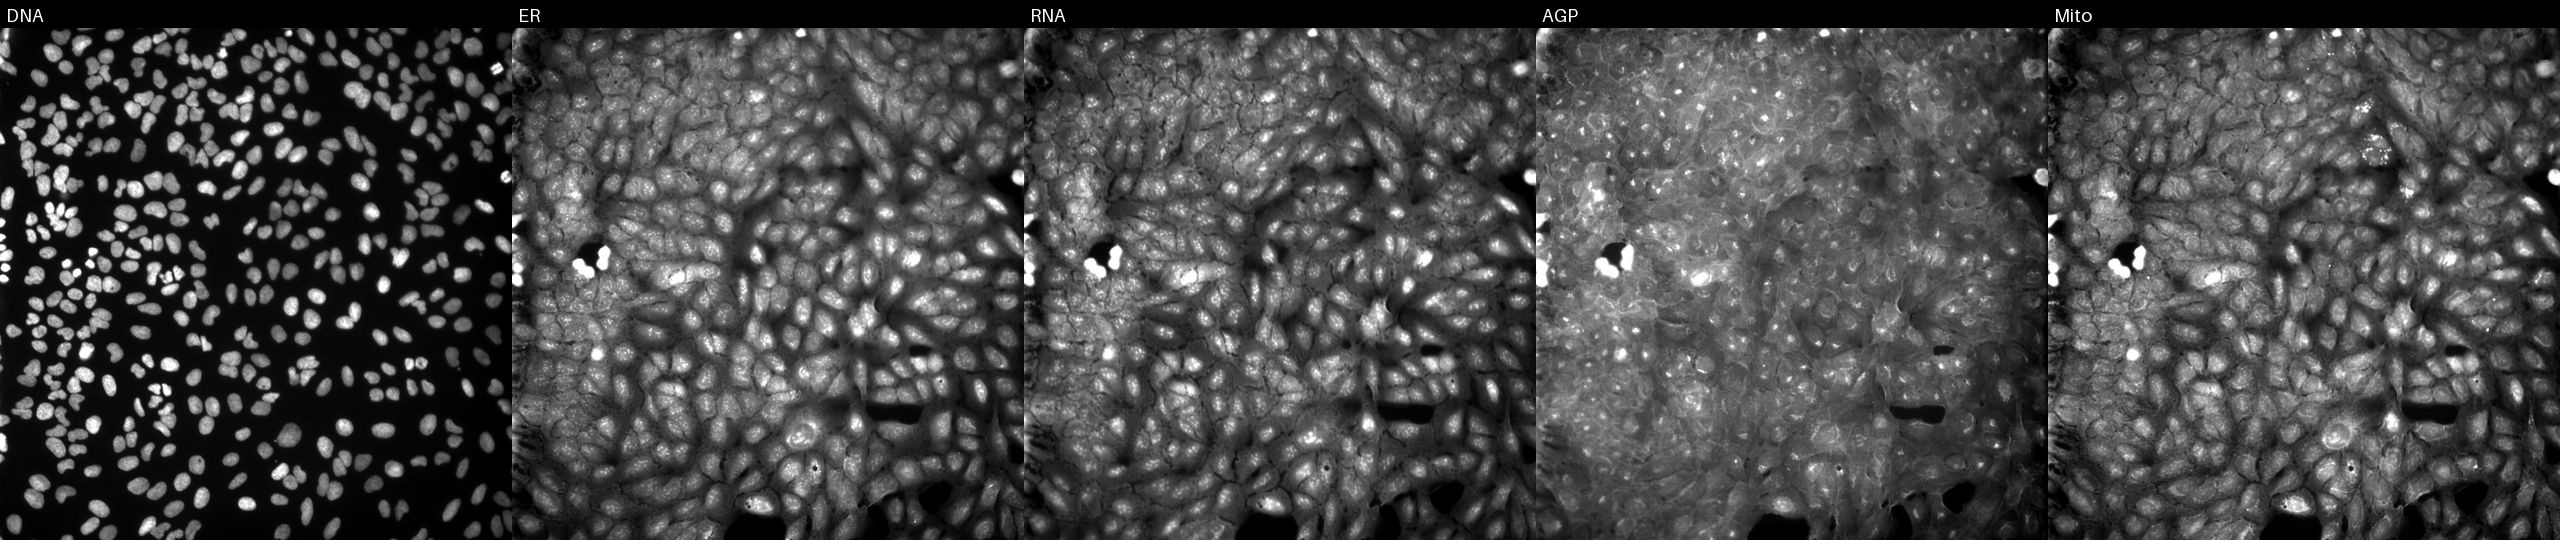
JUMP Cell Painting — COMPOUND plate. U2OS cells exposed to a small-molecule compound (InChIKey KFDDPMHUFQEHAL-UHFFFAOYSA-N) [SMILES: O=C(Nc1ccccc1C(=O)N1CCCCCC1)c1ccc(Cl)cc1]. From left to right: DNA, ER, RNA, AGP, and Mito.